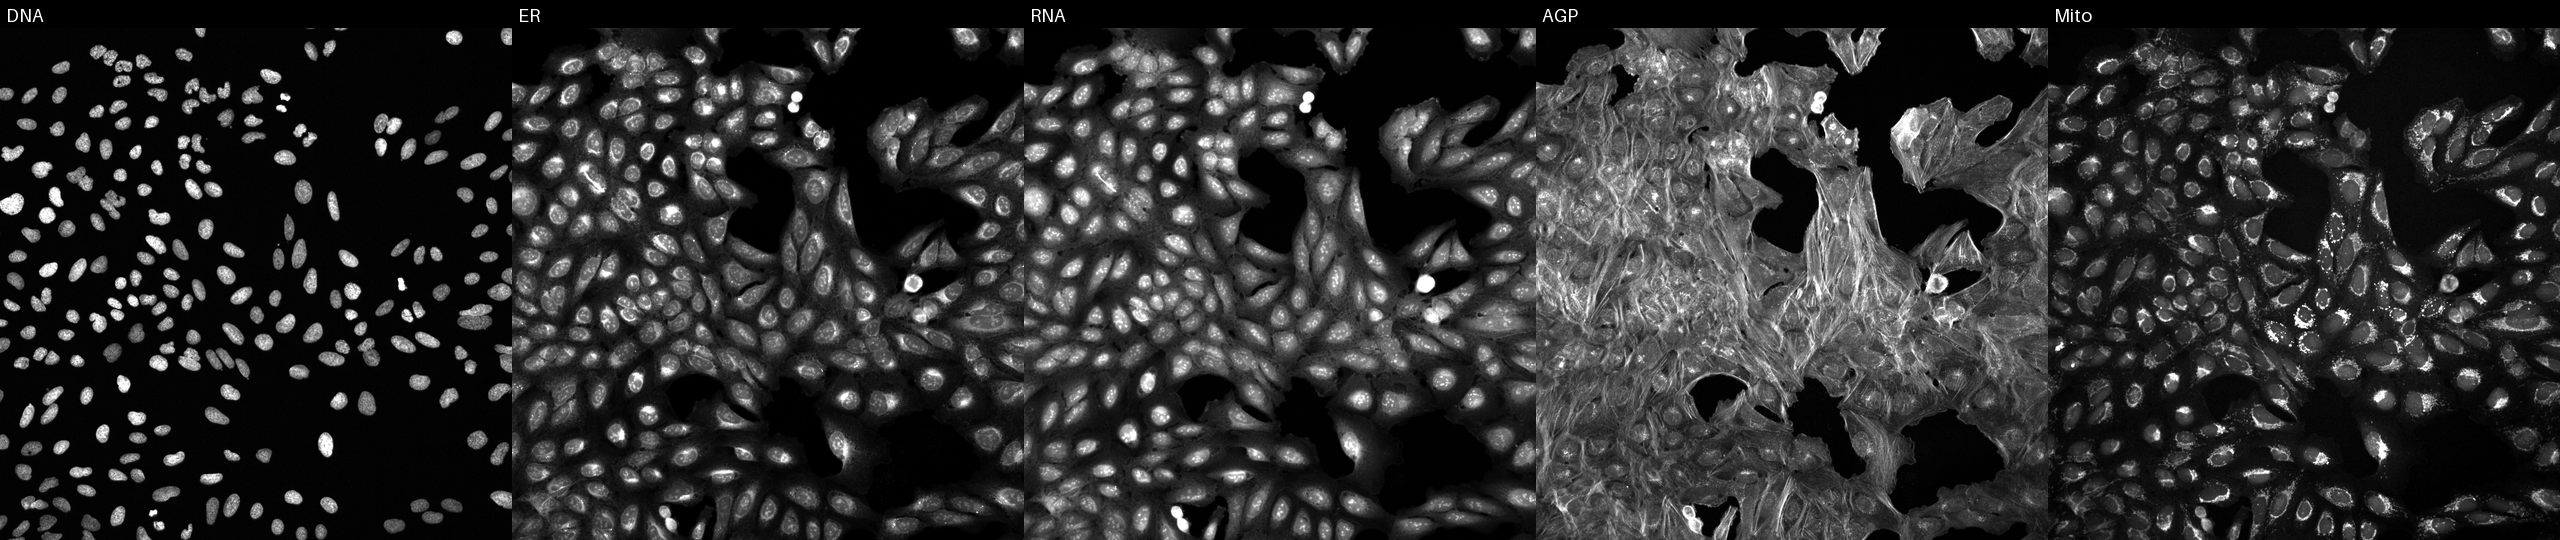
The five panels, left to right, show DNA, ER, RNA, AGP, and Mito. U2OS osteosarcoma cells treated with DMSO vehicle only (negative control). Cell Painting assay, JUMP-CP dataset.